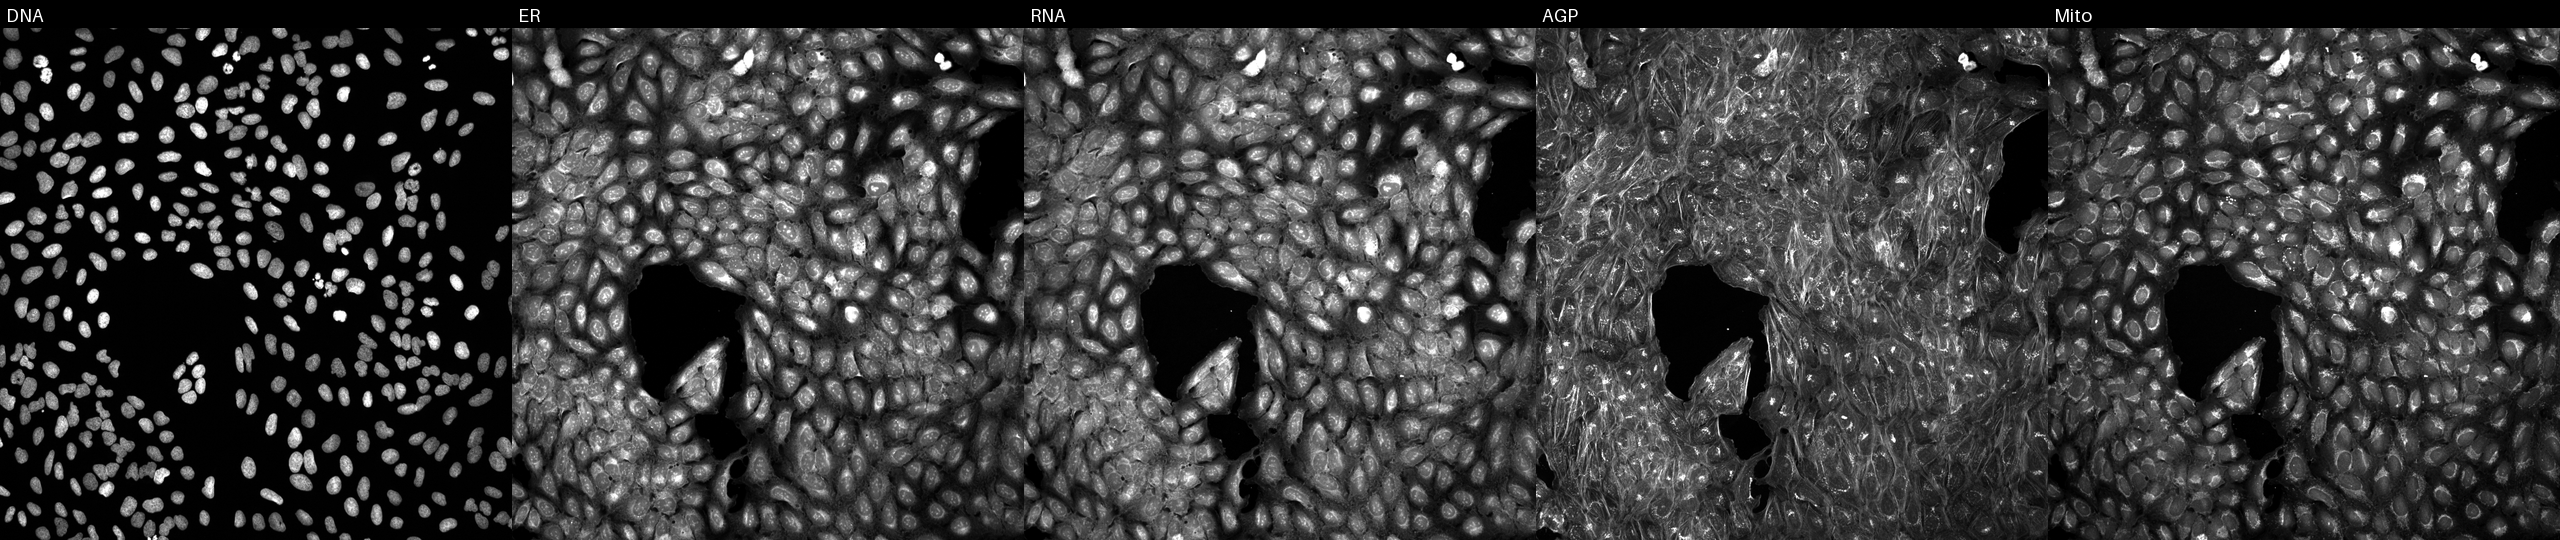
High-content fluorescence microscopy (Cell Painting). Cell line: U2OS. Perturbation: treated with a small-molecule compound (JUMP id JCP2022_003856). The five panels, left to right, show DNA, ER, RNA, AGP, and Mito.